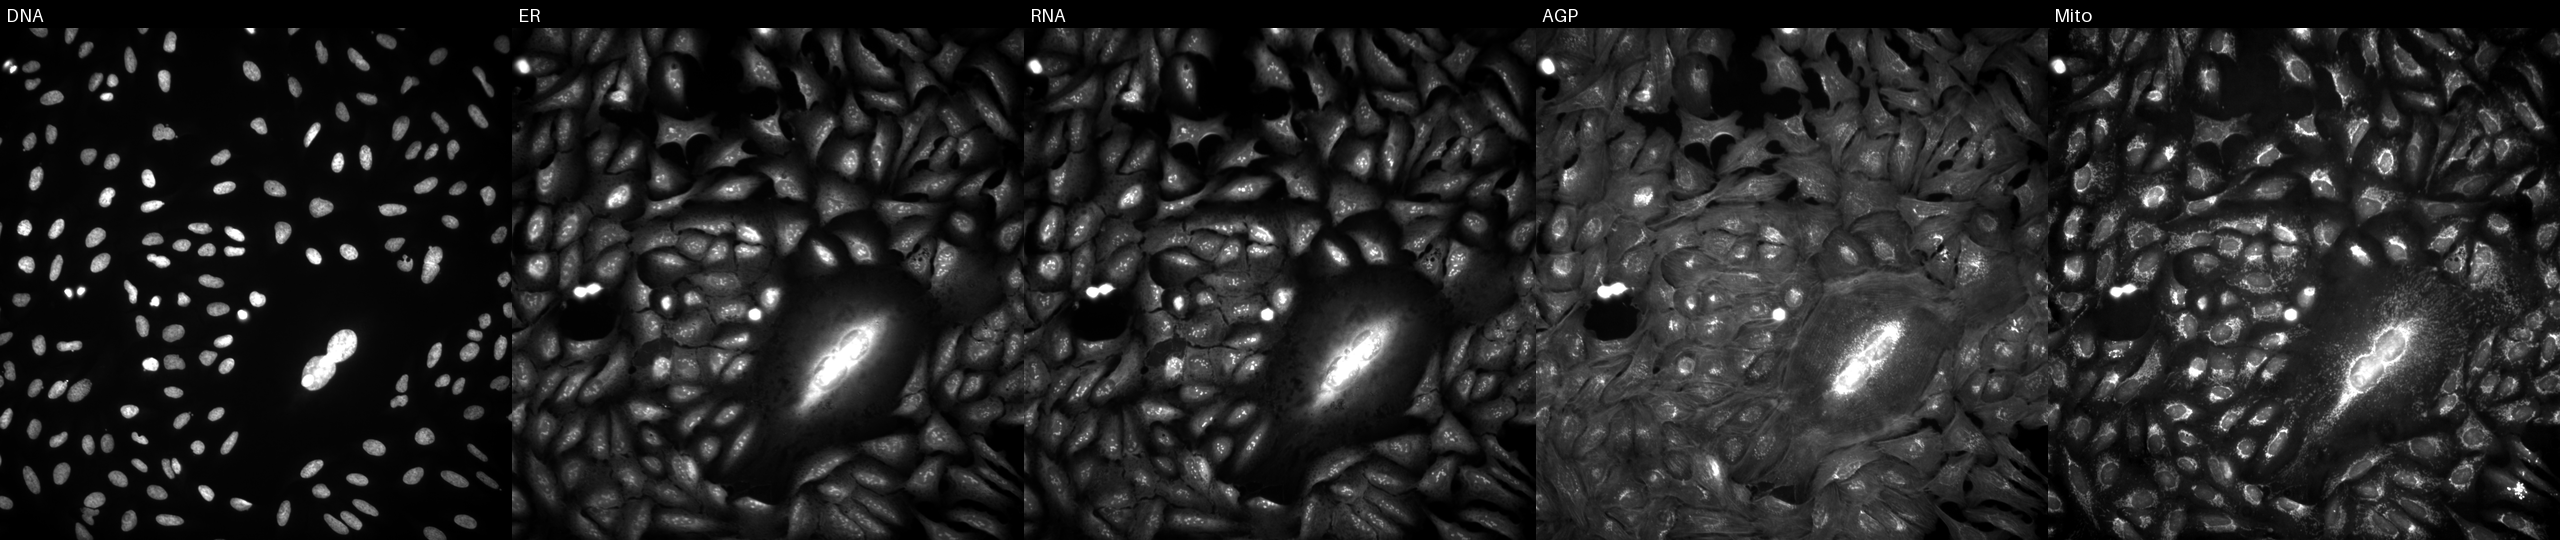
U2OS cells, Cell Painting assay, overexpressing SMLR1 via ORF transduction (JUMP id JCP2022_909302). Panels show, left to right, DNA, ER, RNA, AGP, and Mito. Each panel is percentile-stretched 16-bit fluorescence.